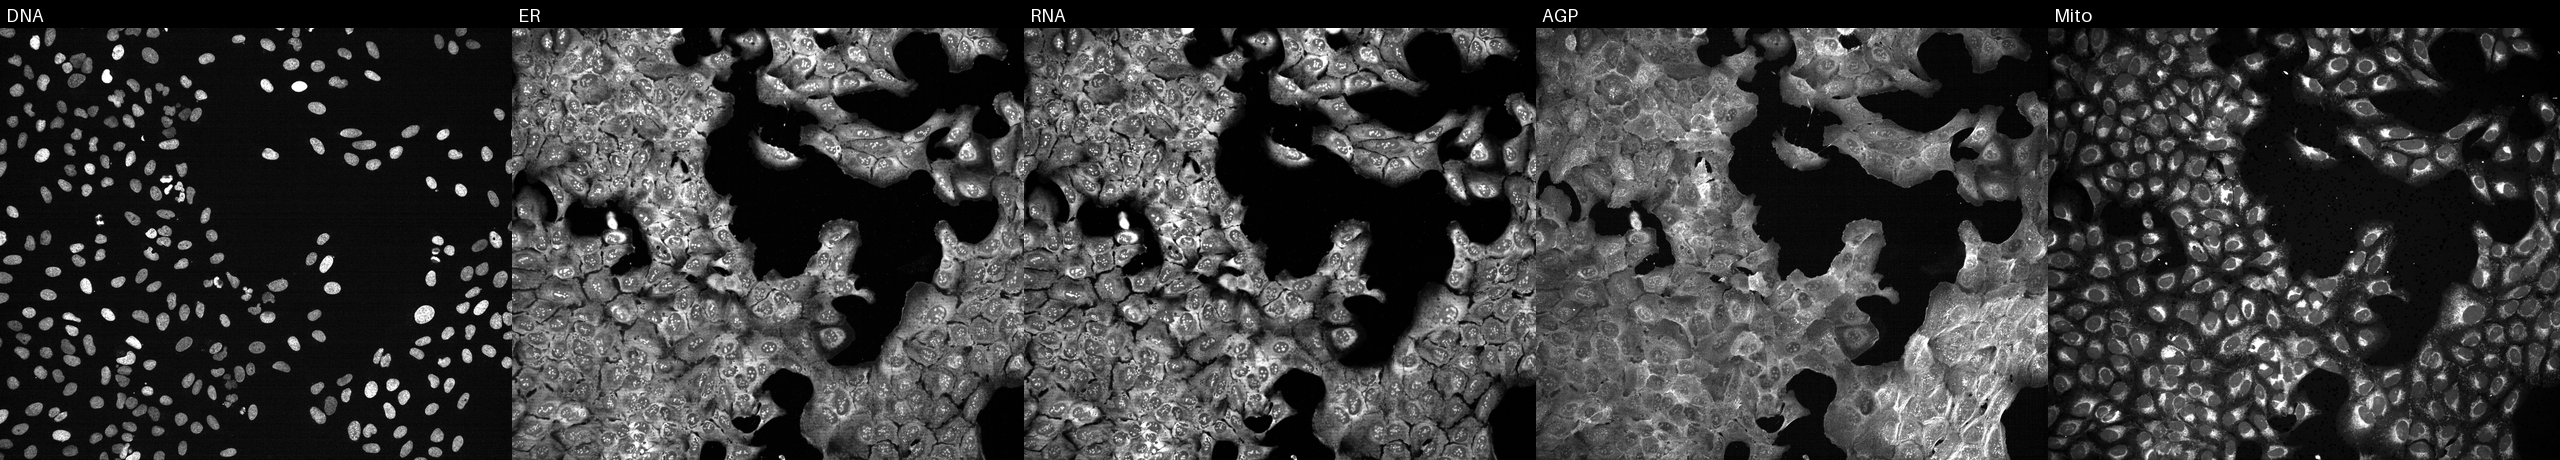
U2OS cells, Cell Painting assay, with NUBP2 knocked out by CRISPR (JUMP id JCP2022_804739). From left to right: DNA, ER, RNA, AGP, and Mito. Each panel is percentile-stretched 16-bit fluorescence.